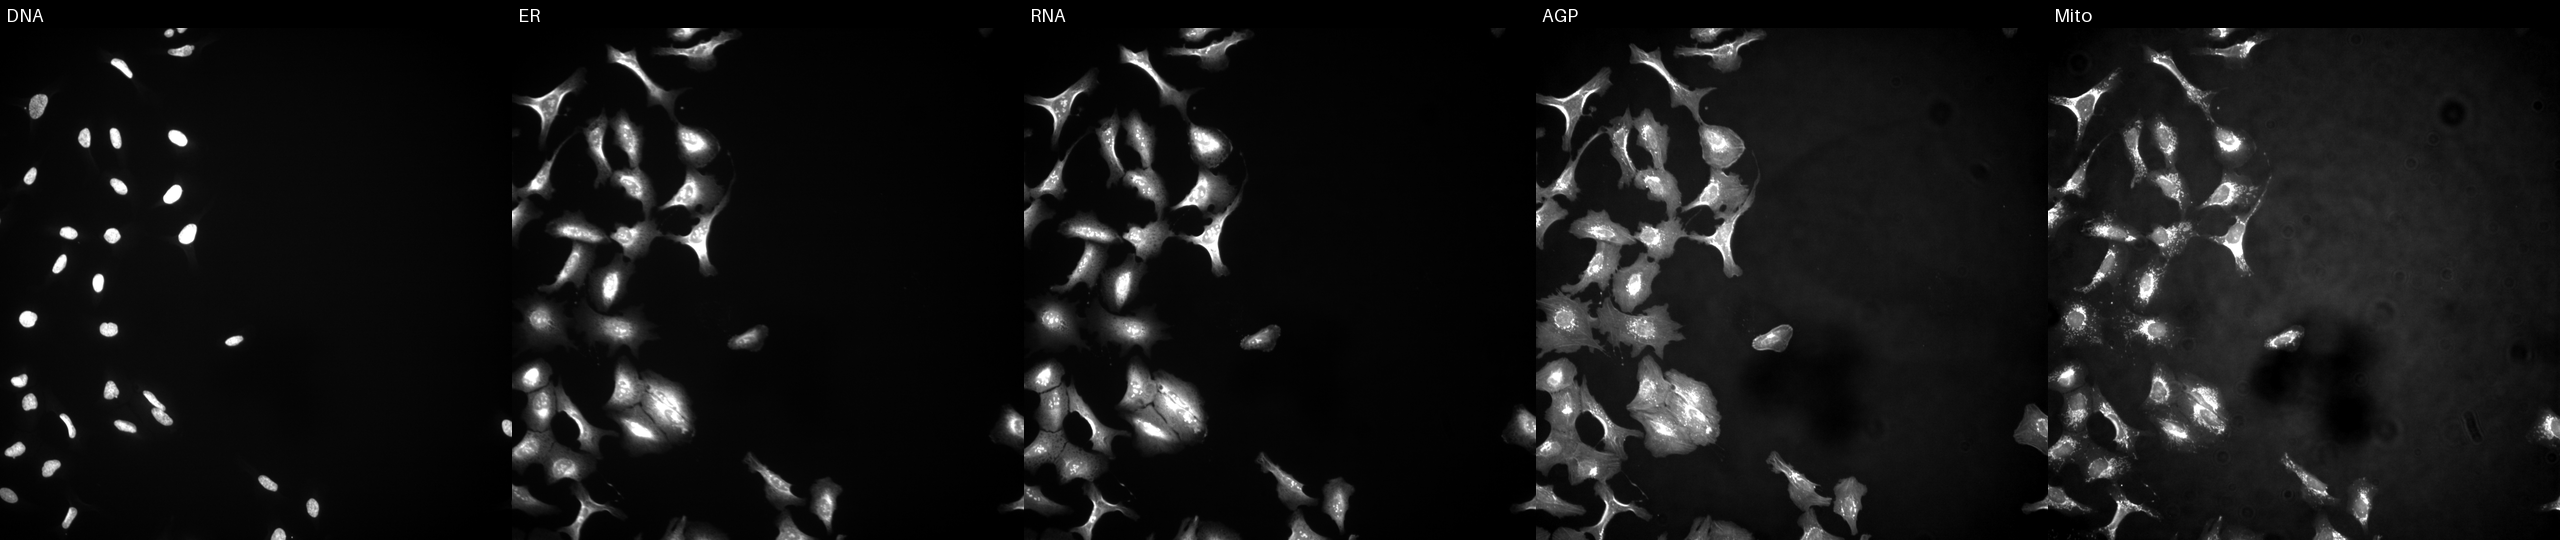
JUMP Cell Painting — ORF plate. U2OS cells transduced with an ORF construct for MRAP. The five panels, left to right, show DNA (nuclei); ER (endoplasmic reticulum); RNA (nucleoli and cytoplasmic RNA); AGP (actin cytoskeleton, Golgi, and plasma membrane); Mito (mitochondria).